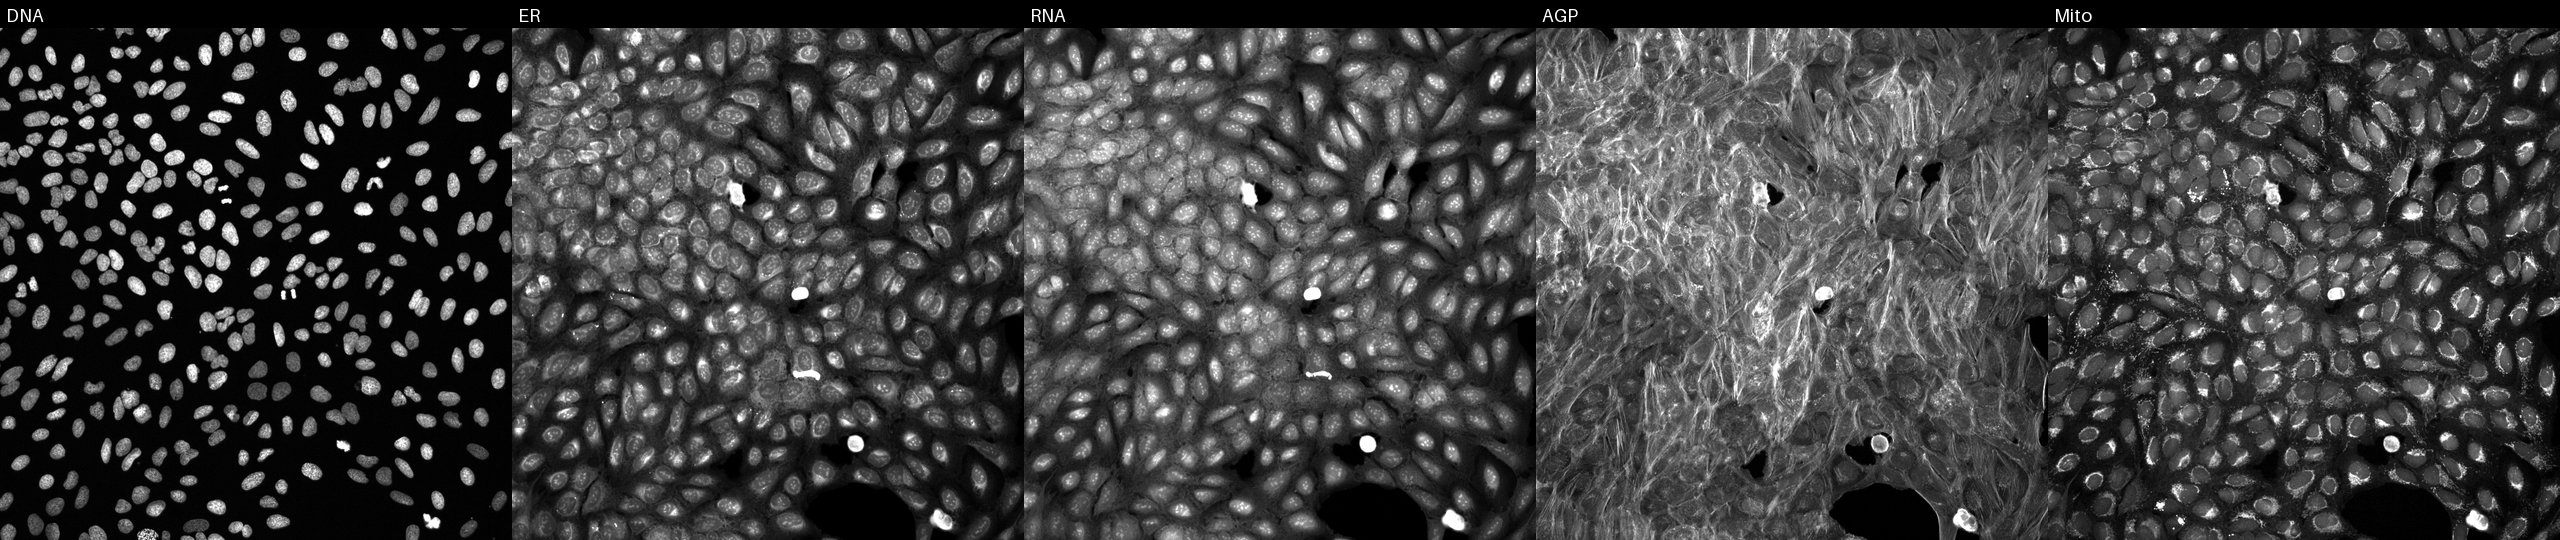
This image strip shows the five Cell Painting channels for a single field of U2OS cells exposed to DMSO alone as a negative control (JUMP id JCP2022_033924). Channels (left→right): DNA, ER, RNA, AGP, and Mito. Source 6, plate 110000293093, well N06.